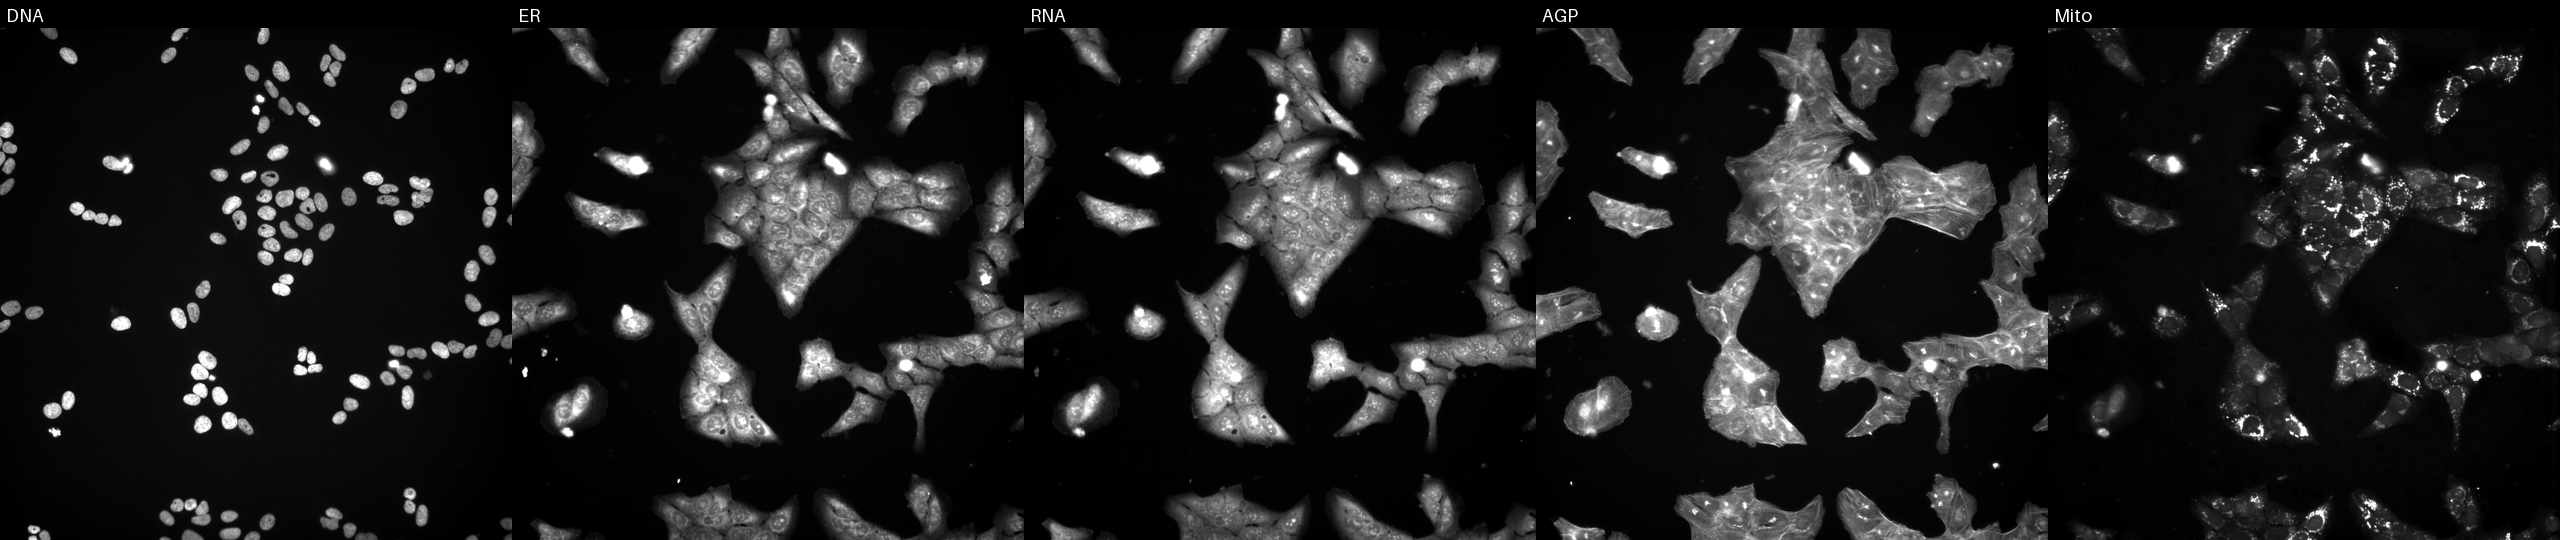
From left to right: Hoechst 33342, concanavalin A, SYTO 14, phalloidin and WGA, MitoTracker. U2OS osteosarcoma cells exposed to a small-molecule compound (InChIKey WGZOTBUYUFBEPZ-UHFFFAOYSA-N). Cell Painting assay, JUMP-CP dataset.